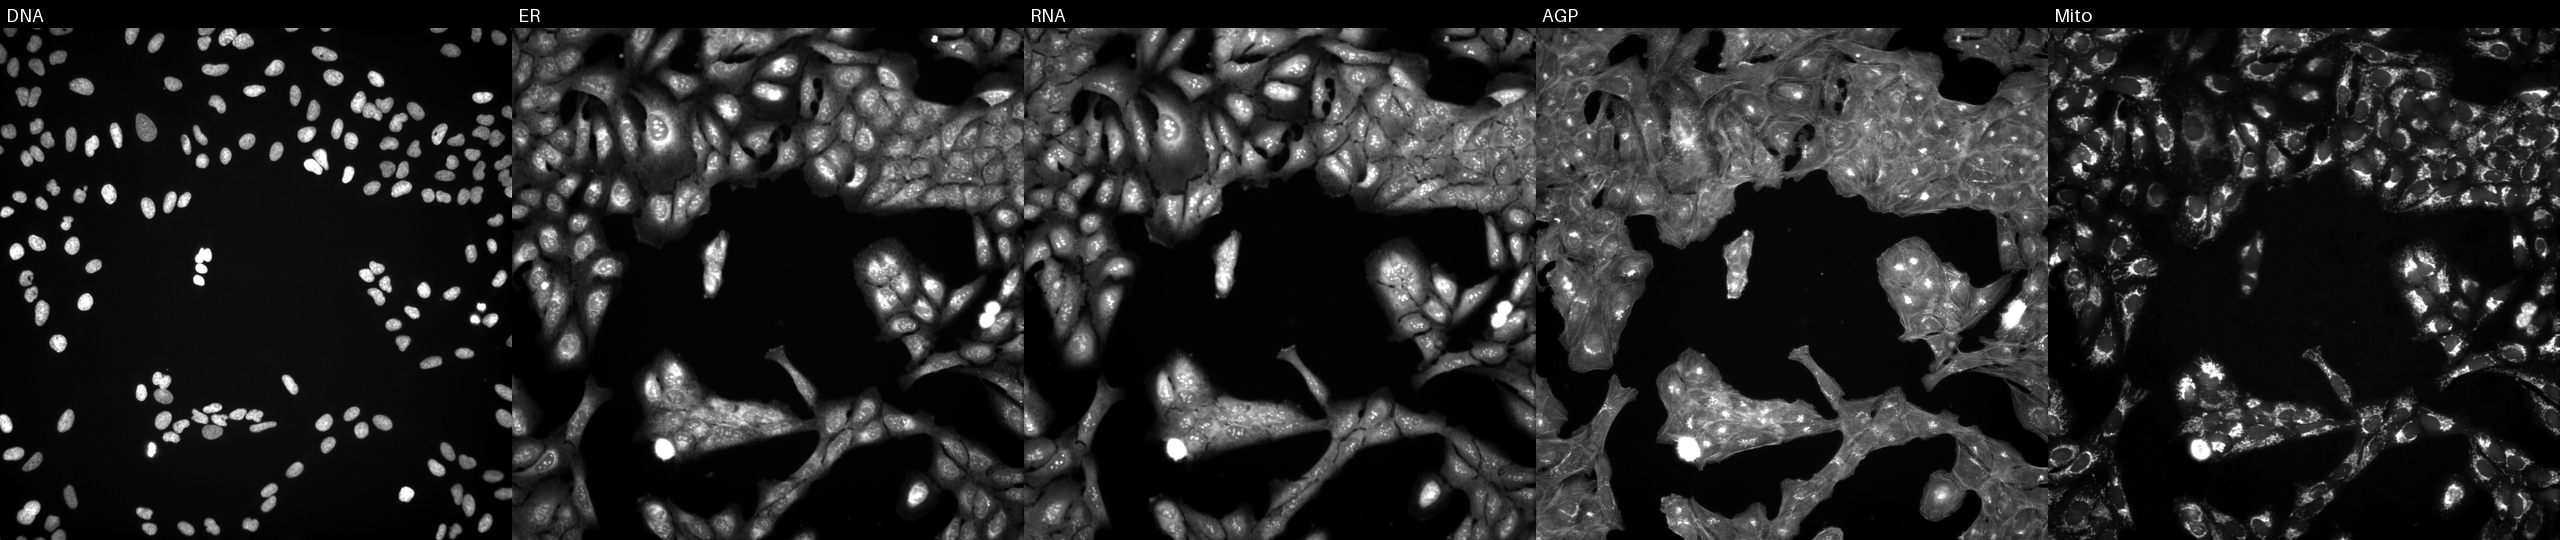
Panels show, left to right, DNA (nuclei); ER (endoplasmic reticulum); RNA (nucleoli and cytoplasmic RNA); AGP (actin cytoskeleton, Golgi, and plasma membrane); Mito (mitochondria). U2OS osteosarcoma cells exposed to a small-molecule compound (InChIKey PHLBKPHSAVXXEF-UHFFFAOYSA-N) (JUMP id JCP2022_068606). Cell Painting assay, JUMP-CP dataset. Source 3, plate JCPQC051, well L16.